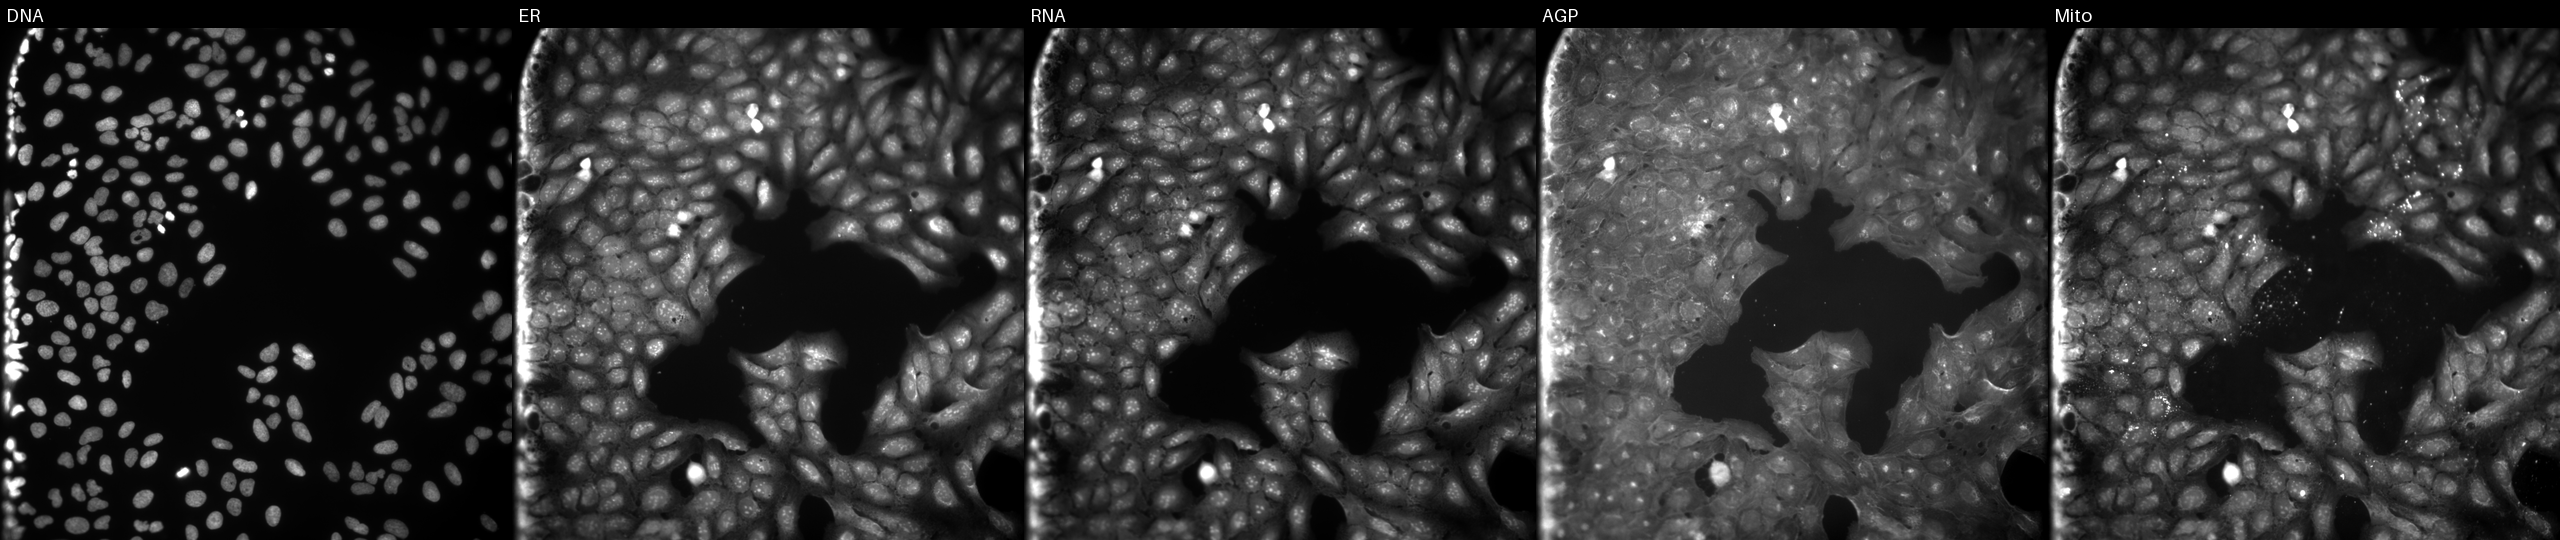
U2OS cells, Cell Painting assay, perturbed with a small-molecule compound (InChIKey IHCBKCRFXDQJTL-UHFFFAOYSA-N) (JUMP id JCP2022_035017). The five panels, left to right, show DNA (nuclei); ER (endoplasmic reticulum); RNA (nucleoli and cytoplasmic RNA); AGP (actin cytoskeleton, Golgi, and plasma membrane); Mito (mitochondria). Each panel is percentile-stretched 16-bit fluorescence.